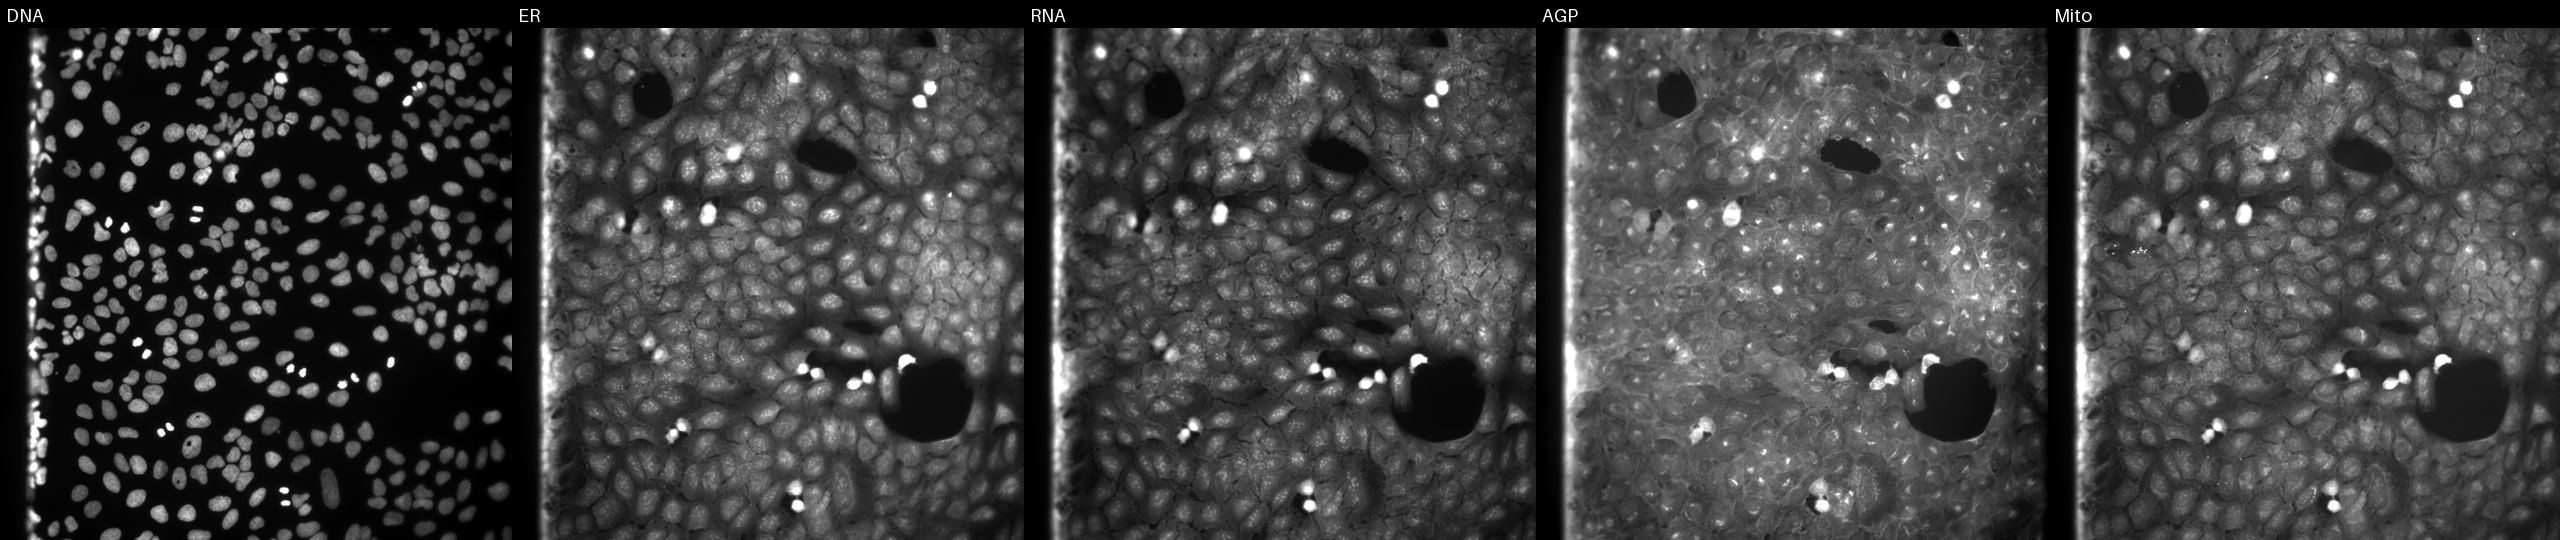
U2OS cells, Cell Painting assay, treated with DMSO vehicle only (negative control). From left to right: Hoechst 33342, concanavalin A, SYTO 14, phalloidin and WGA, MitoTracker. Each panel is percentile-stretched 16-bit fluorescence.